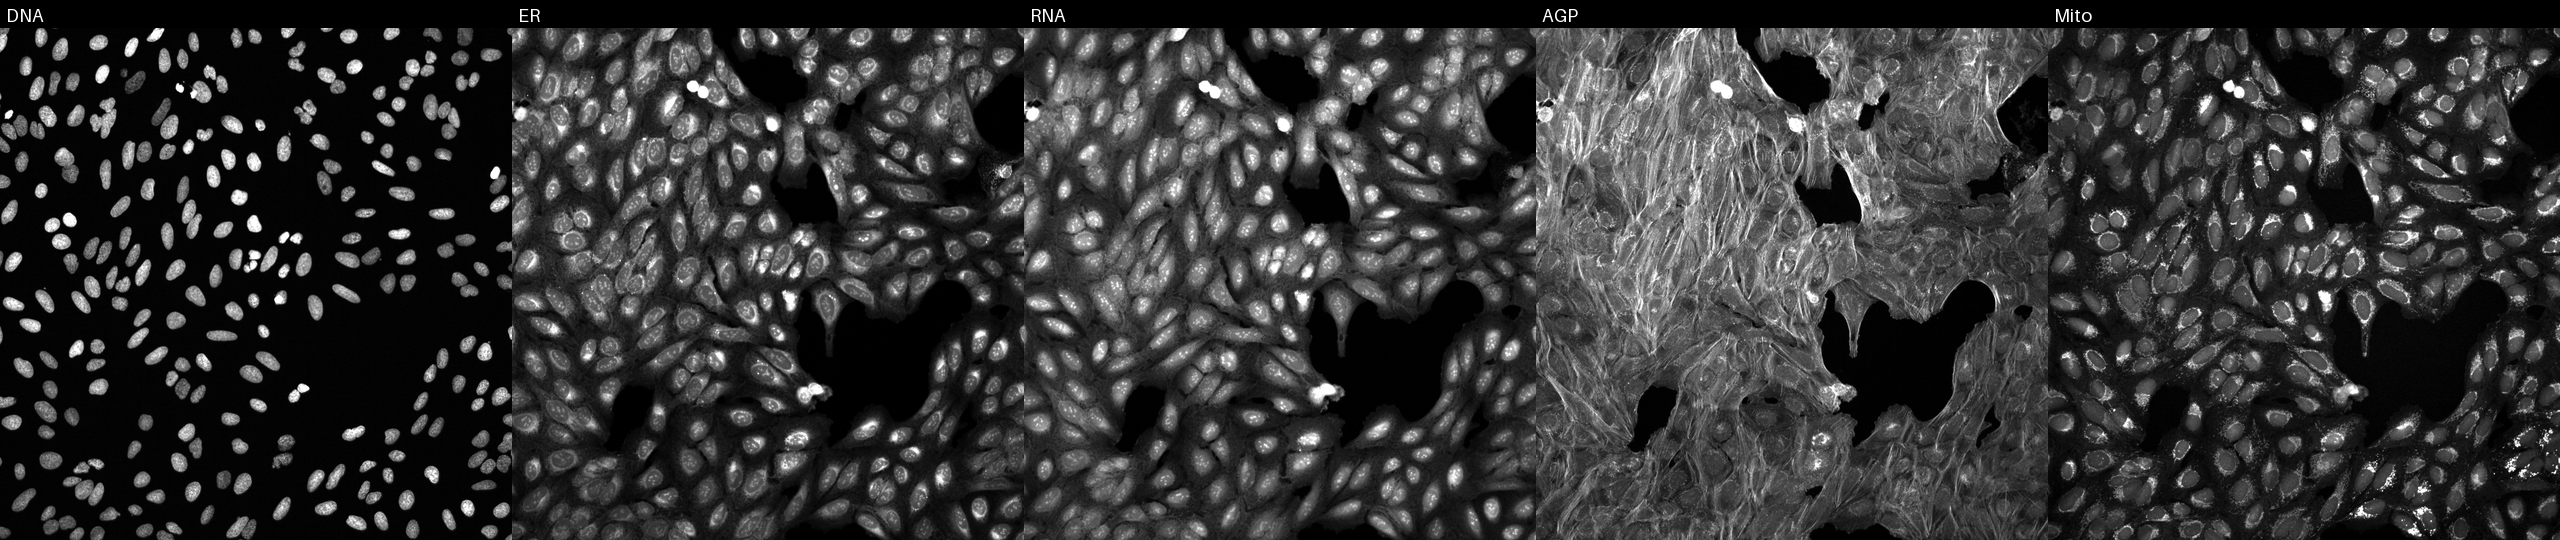
JUMP Cell Painting — TARGET2 plate. U2OS cells treated with a small-molecule compound (JUMP id JCP2022_058461). Panels show, left to right, DNA, ER, RNA, AGP, and Mito. Source 6, plate 110000294901, well M24.